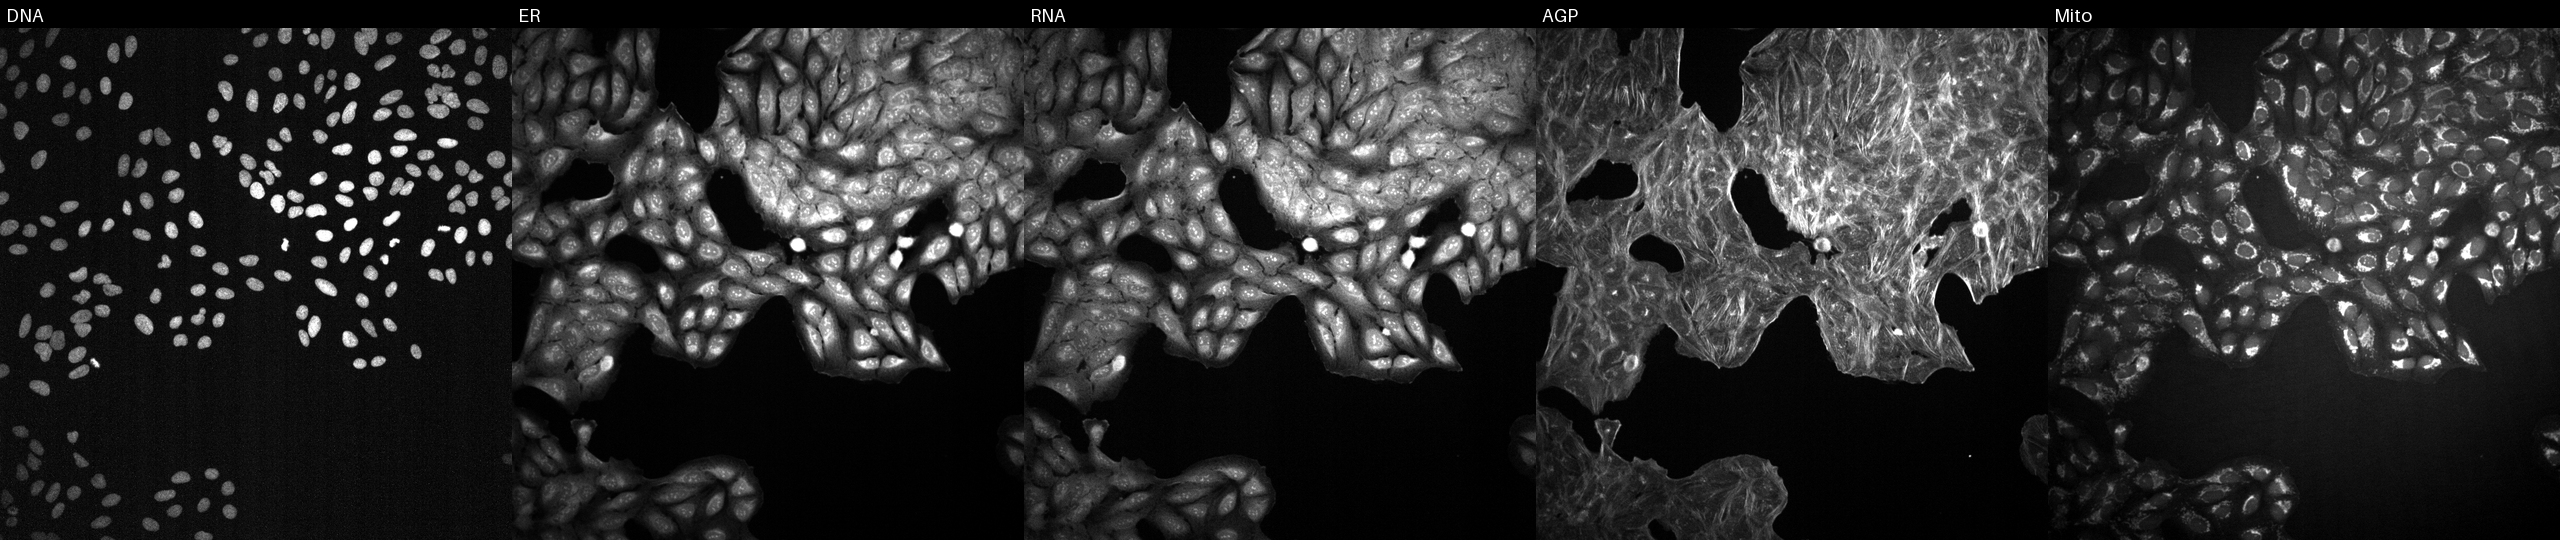
This image strip shows the five Cell Painting channels for a single field of U2OS cells perturbed with a small-molecule compound (InChIKey PIWKPBJCKXDKJR-UHFFFAOYSA-N) (JUMP id JCP2022_068901). The five panels, left to right, show DNA (nuclei); ER (endoplasmic reticulum); RNA (nucleoli and cytoplasmic RNA); AGP (actin cytoskeleton, Golgi, and plasma membrane); Mito (mitochondria).